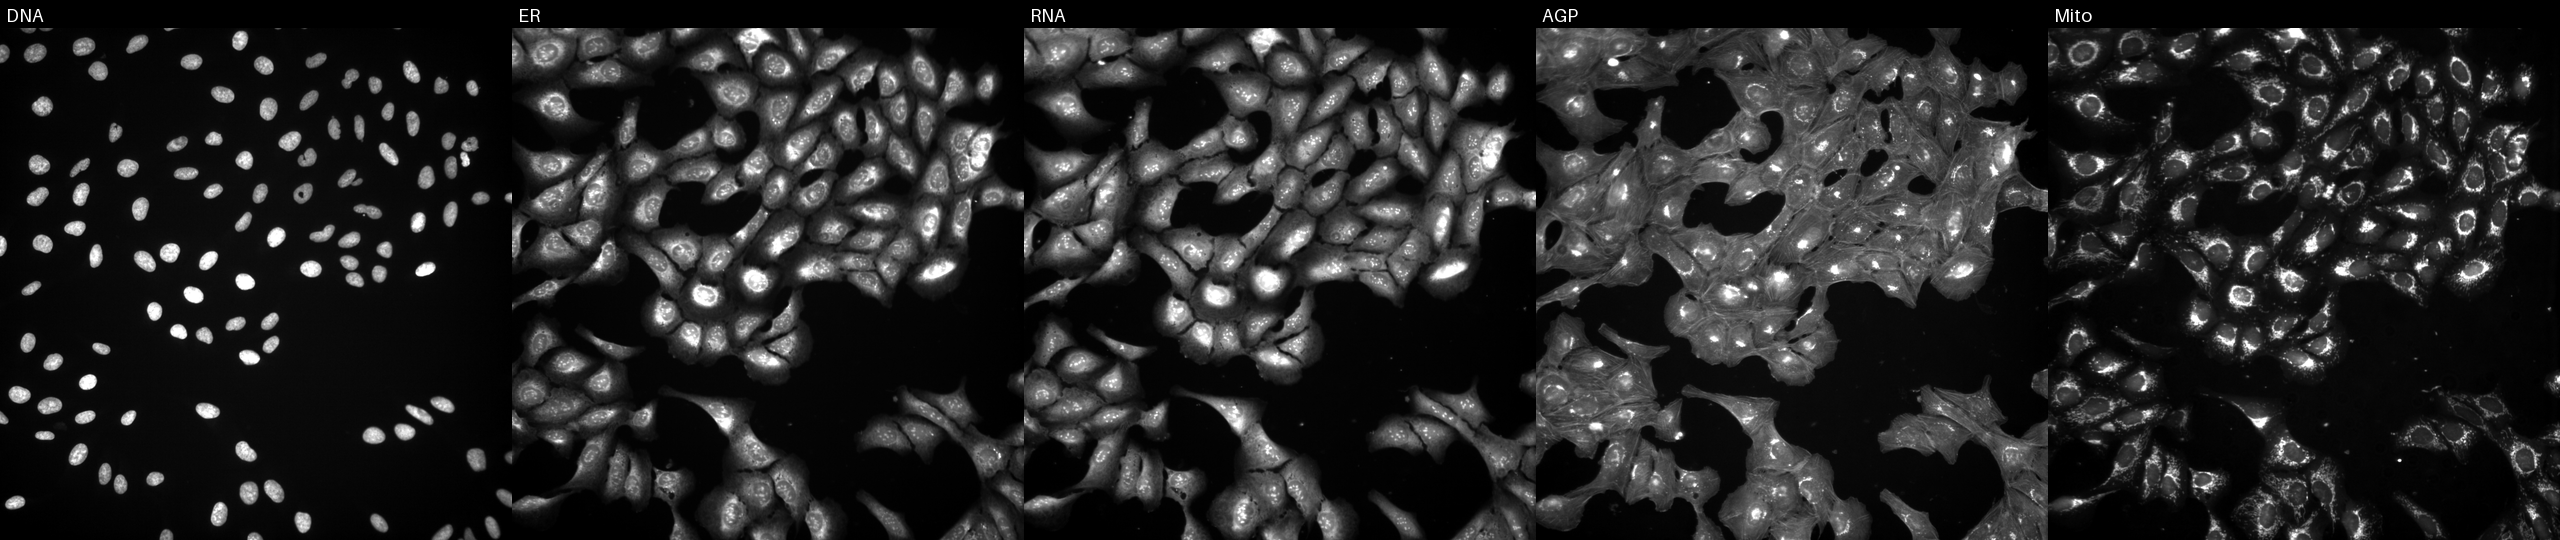
JUMP Cell Painting — TARGET2 plate. U2OS cells perturbed with a small-molecule compound (InChIKey BOFQWVMAQOTZIW-UHFFFAOYSA-N) (JUMP id JCP2022_007613). The five panels, left to right, show Hoechst 33342, concanavalin A, SYTO 14, phalloidin and WGA, MitoTracker. Source 3, plate JCPQC052, well D04.